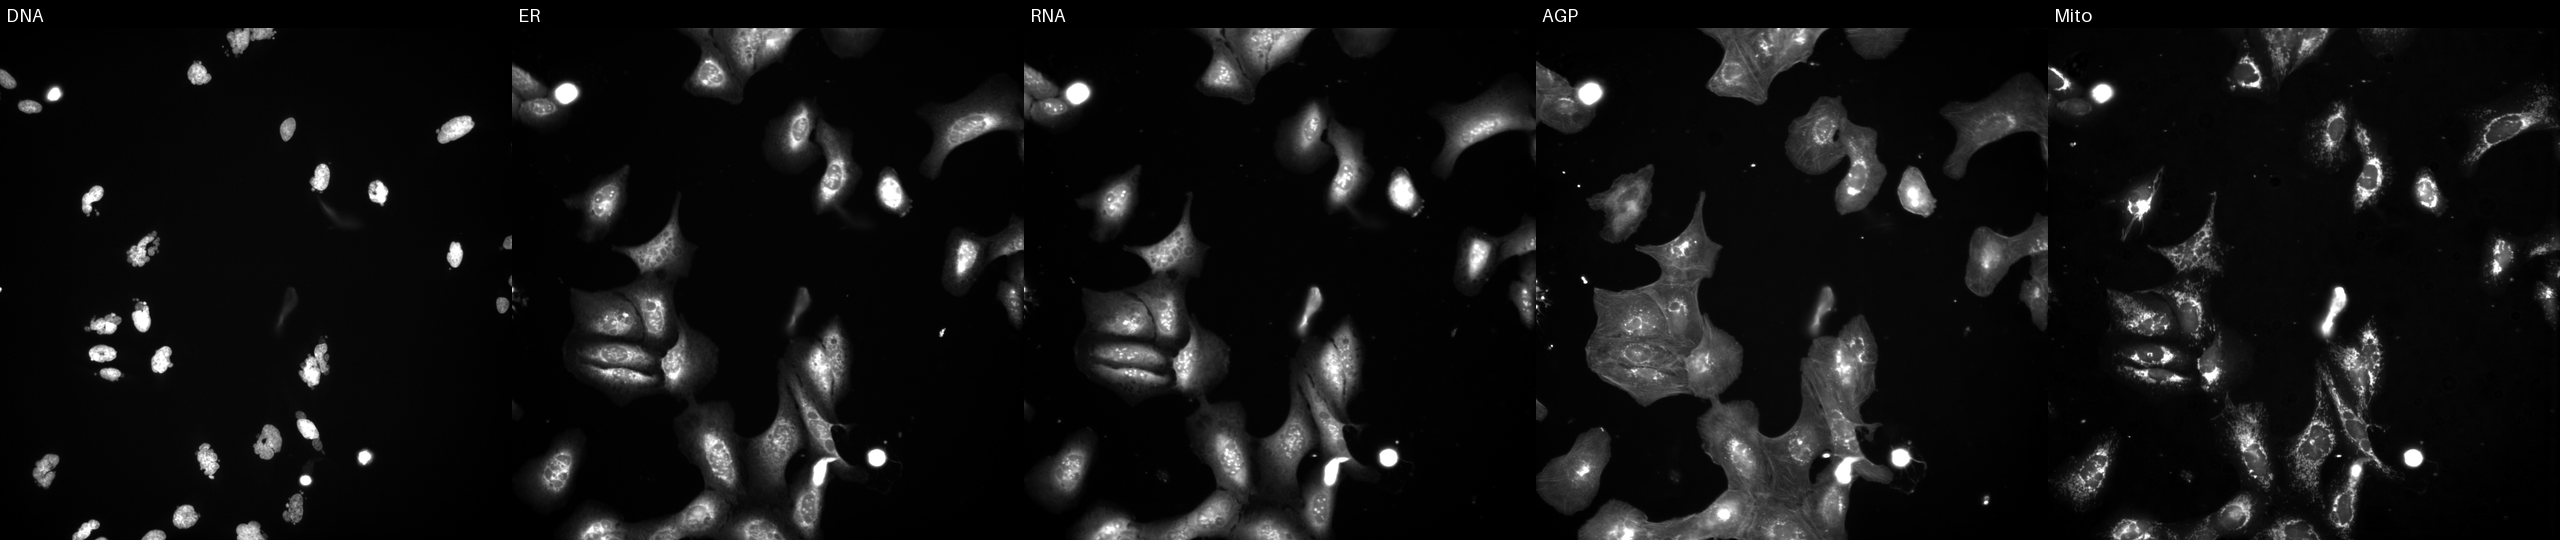
This image strip shows the five Cell Painting channels for a single field of U2OS cells treated with AMG900 (positive-control compound). The five panels, left to right, show DNA, ER, RNA, AGP, and Mito. Source 3, plate BR5867a3, well J01.